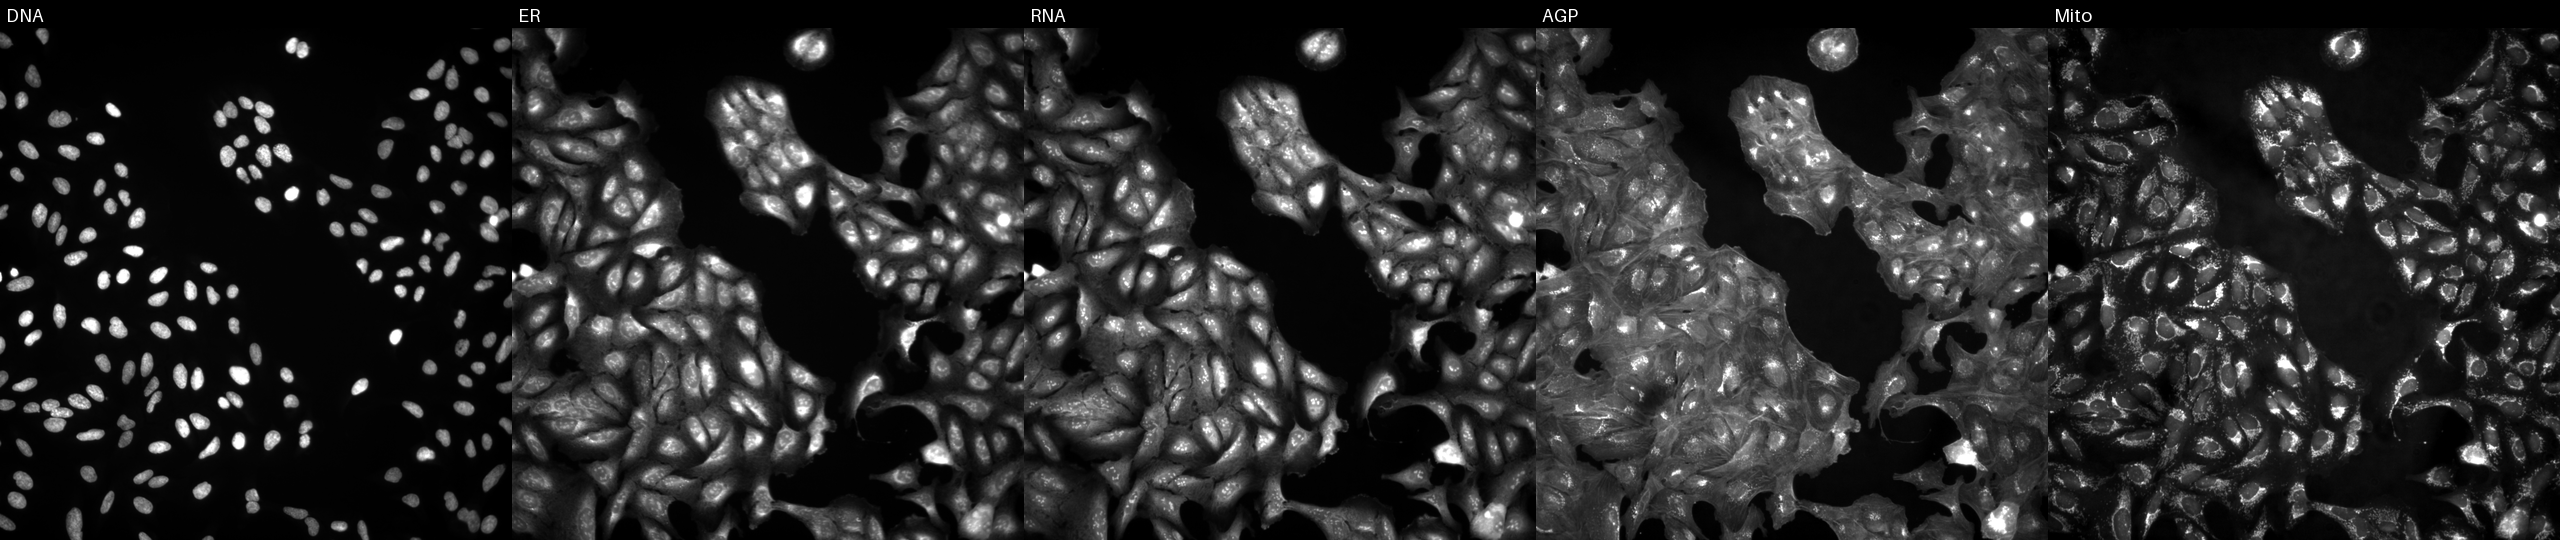
This image strip shows the five Cell Painting channels for a single field of U2OS cells in an empty control well (no perturbation) (JUMP id JCP2022_999999). Channels (left→right): Hoechst 33342, concanavalin A, SYTO 14, phalloidin and WGA, MitoTracker.